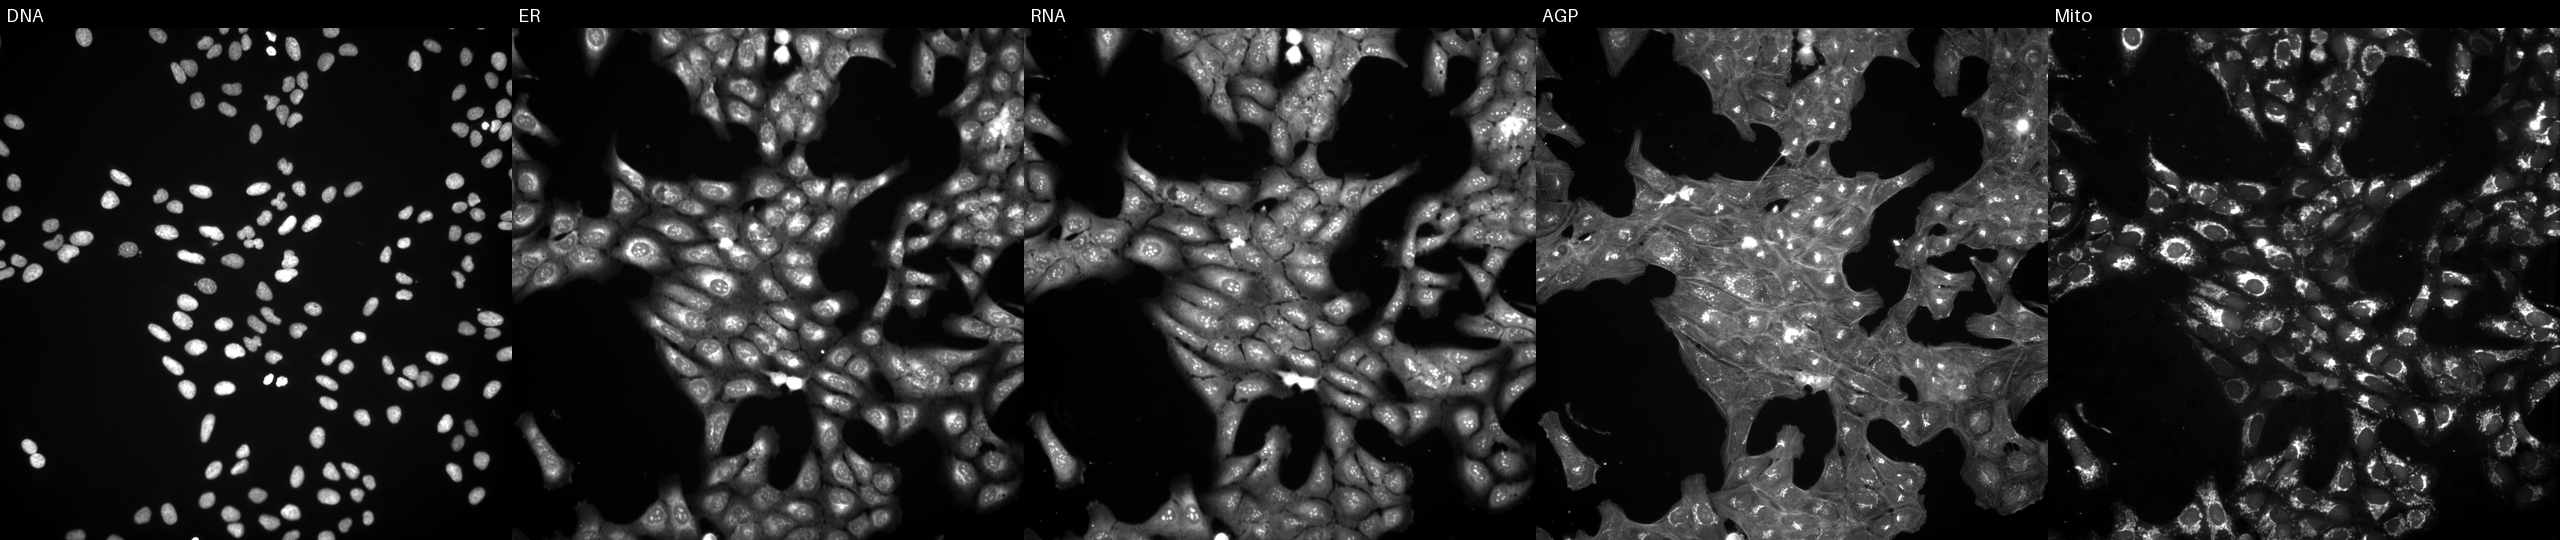
JUMP Cell Painting — COMPOUND plate. U2OS cells exposed to a small-molecule compound (InChIKey DNIOEVNUIXCPPD-UHFFFAOYSA-N) [SMILES: CCOc1ccc(S(=O)(=O)NCc2ccco2)cc1]. From left to right: Hoechst 33342, concanavalin A, SYTO 14, phalloidin and WGA, MitoTracker.